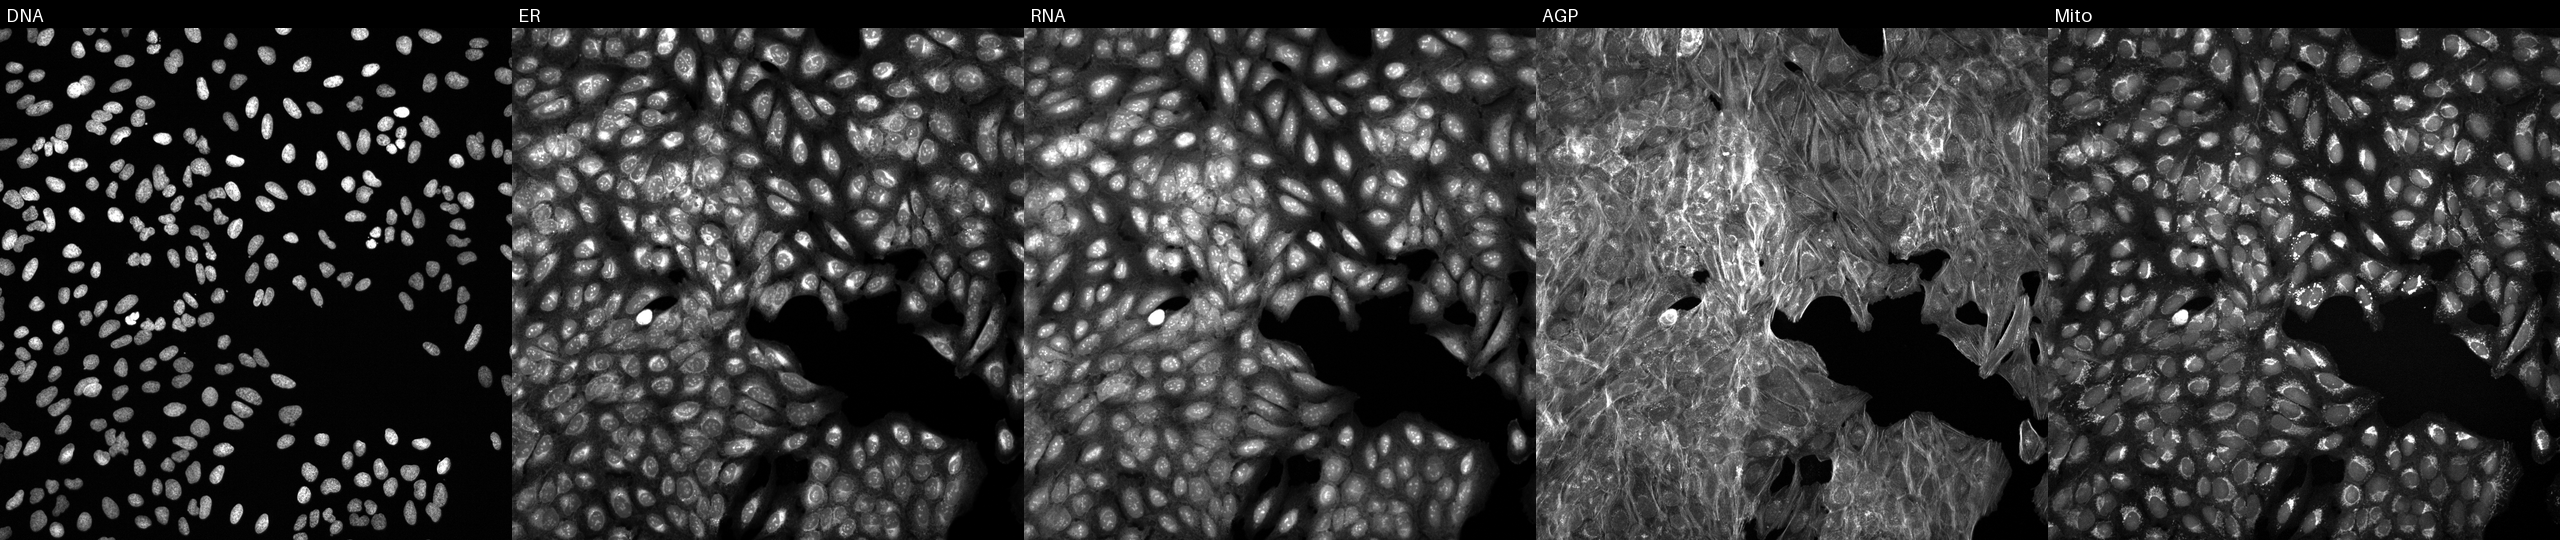
U2OS cells, Cell Painting assay, exposed to a small-molecule compound (JUMP id JCP2022_077927). The five panels, left to right, show Hoechst 33342, concanavalin A, SYTO 14, phalloidin and WGA, MitoTracker. Each panel is percentile-stretched 16-bit fluorescence. Source 6, plate 110000294901, well O17.